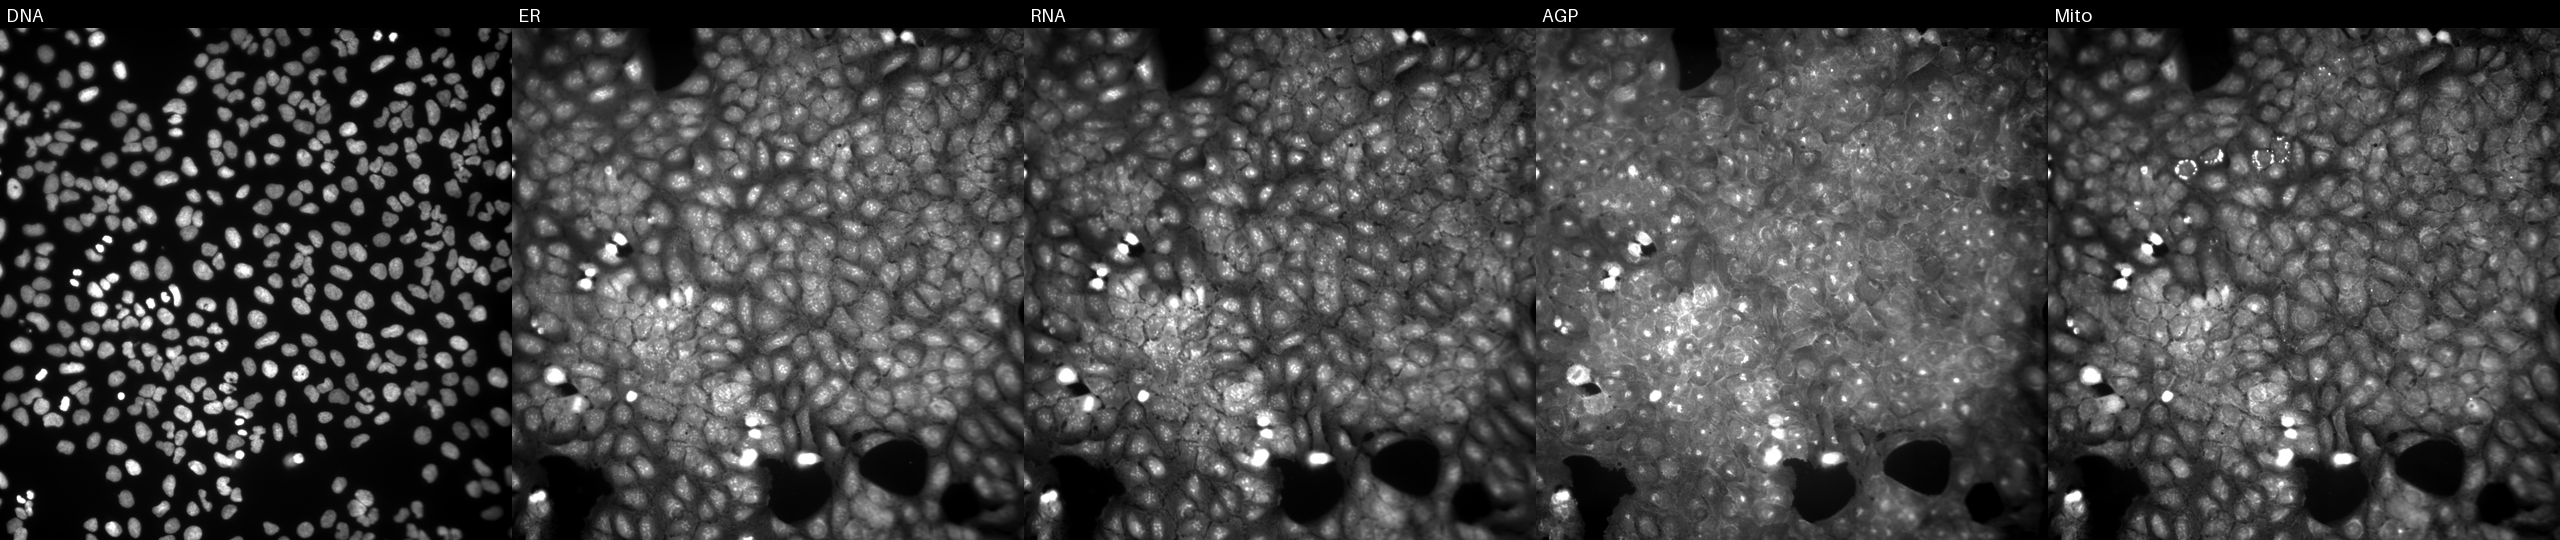
The five panels, left to right, show DNA (nuclei); ER (endoplasmic reticulum); RNA (nucleoli and cytoplasmic RNA); AGP (actin cytoskeleton, Golgi, and plasma membrane); Mito (mitochondria). U2OS osteosarcoma cells perturbed with a small-molecule compound. Cell Painting assay, JUMP-CP dataset.